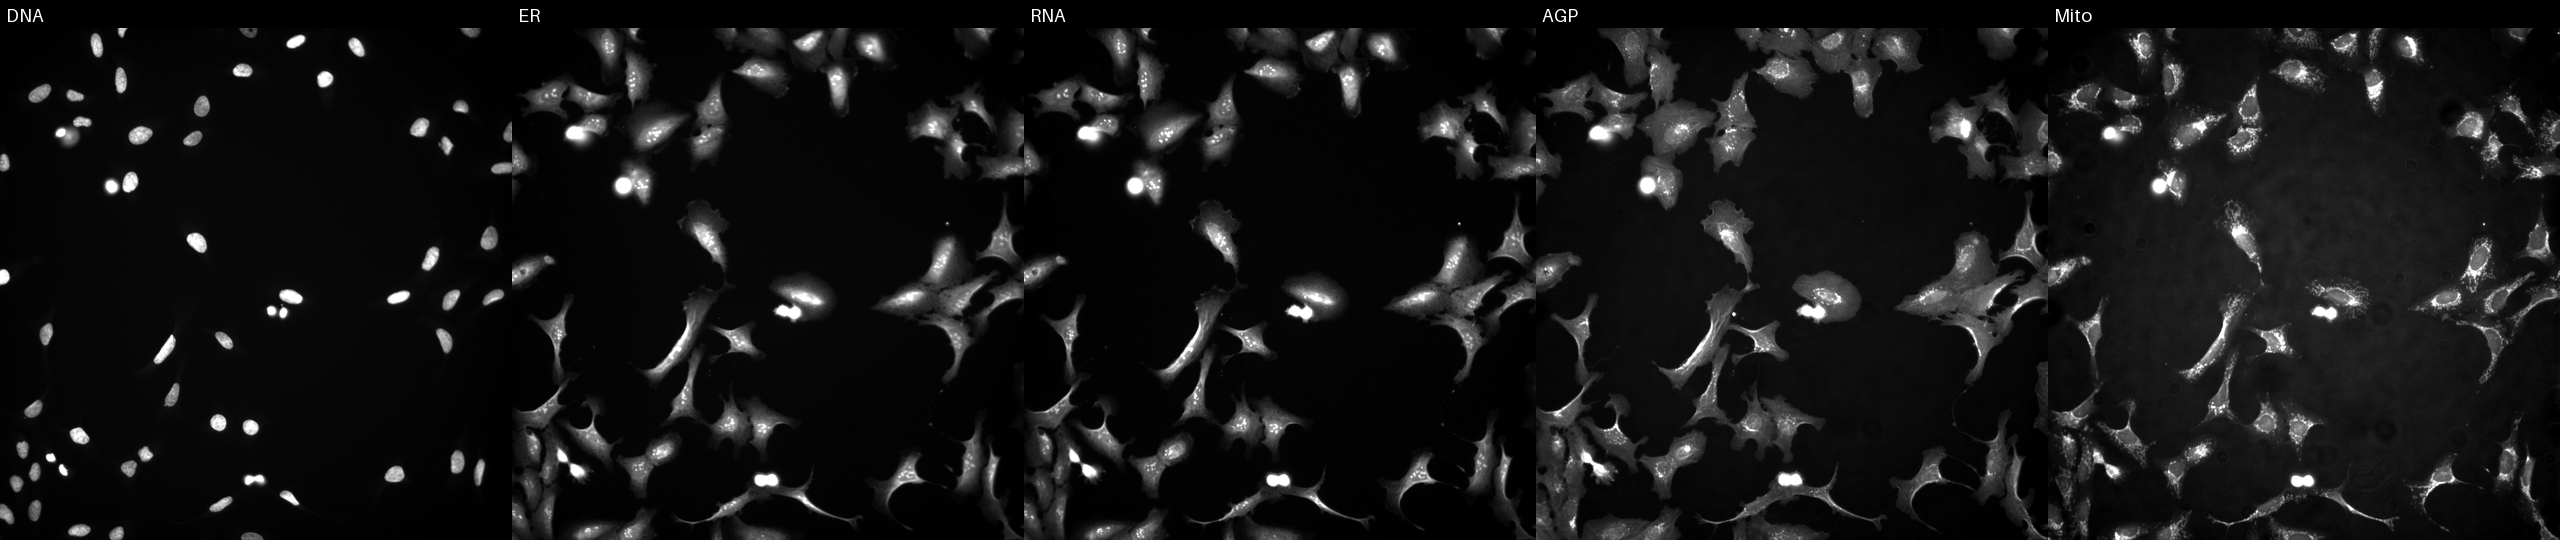
Five-channel Cell Painting image of U2OS cells transduced with an ORF construct for SMYD1 (JUMP id JCP2022_909015). Panels show, left to right, DNA (nuclei); ER (endoplasmic reticulum); RNA (nucleoli and cytoplasmic RNA); AGP (actin cytoskeleton, Golgi, and plasma membrane); Mito (mitochondria).